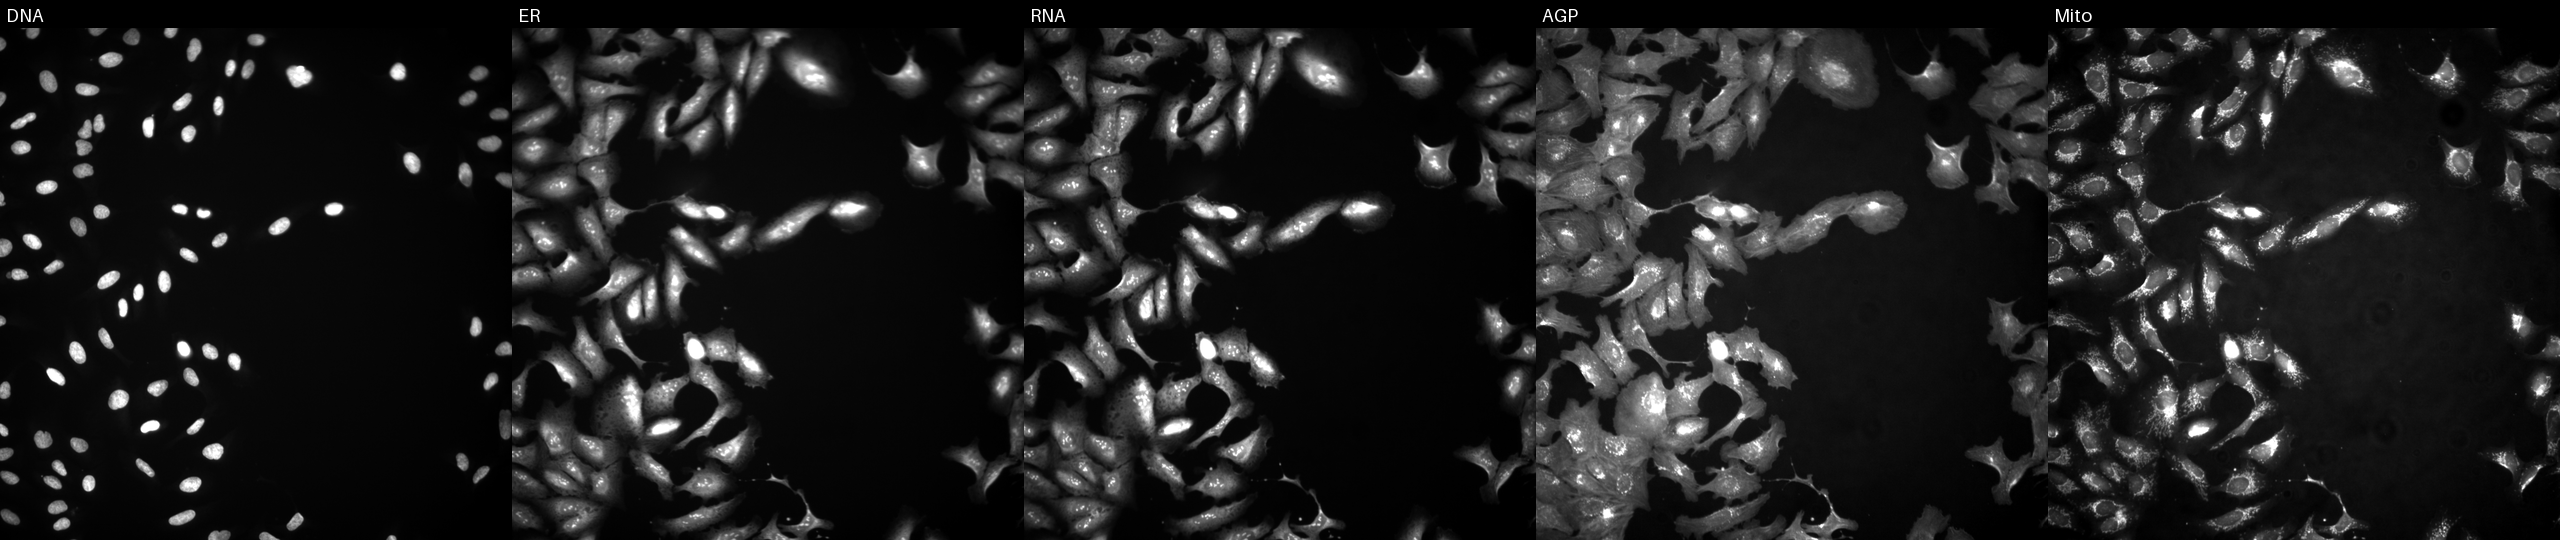
Channels (left→right): DNA (nuclei); ER (endoplasmic reticulum); RNA (nucleoli and cytoplasmic RNA); AGP (actin cytoskeleton, Golgi, and plasma membrane); Mito (mitochondria). U2OS osteosarcoma cells with ZNF550 overexpressed (ORF) (JUMP id JCP2022_915073). Cell Painting assay, JUMP-CP dataset.